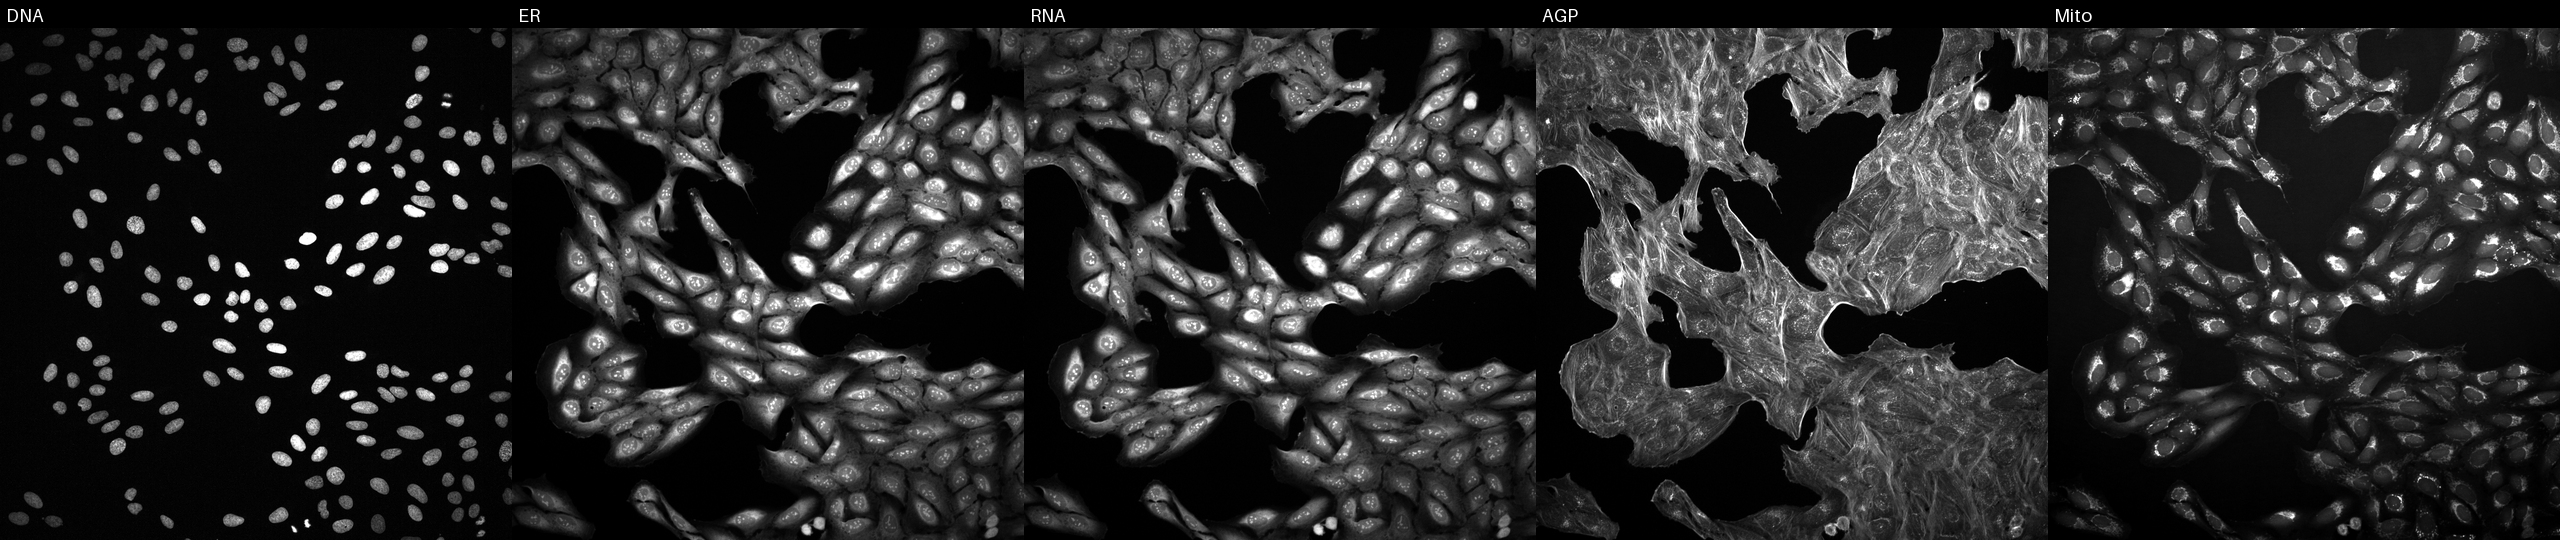
From left to right: Hoechst 33342, concanavalin A, SYTO 14, phalloidin and WGA, MitoTracker. U2OS osteosarcoma cells exposed to DMSO alone as a negative control. Cell Painting assay, JUMP-CP dataset. Source 2, plate 1053597936, well C09.